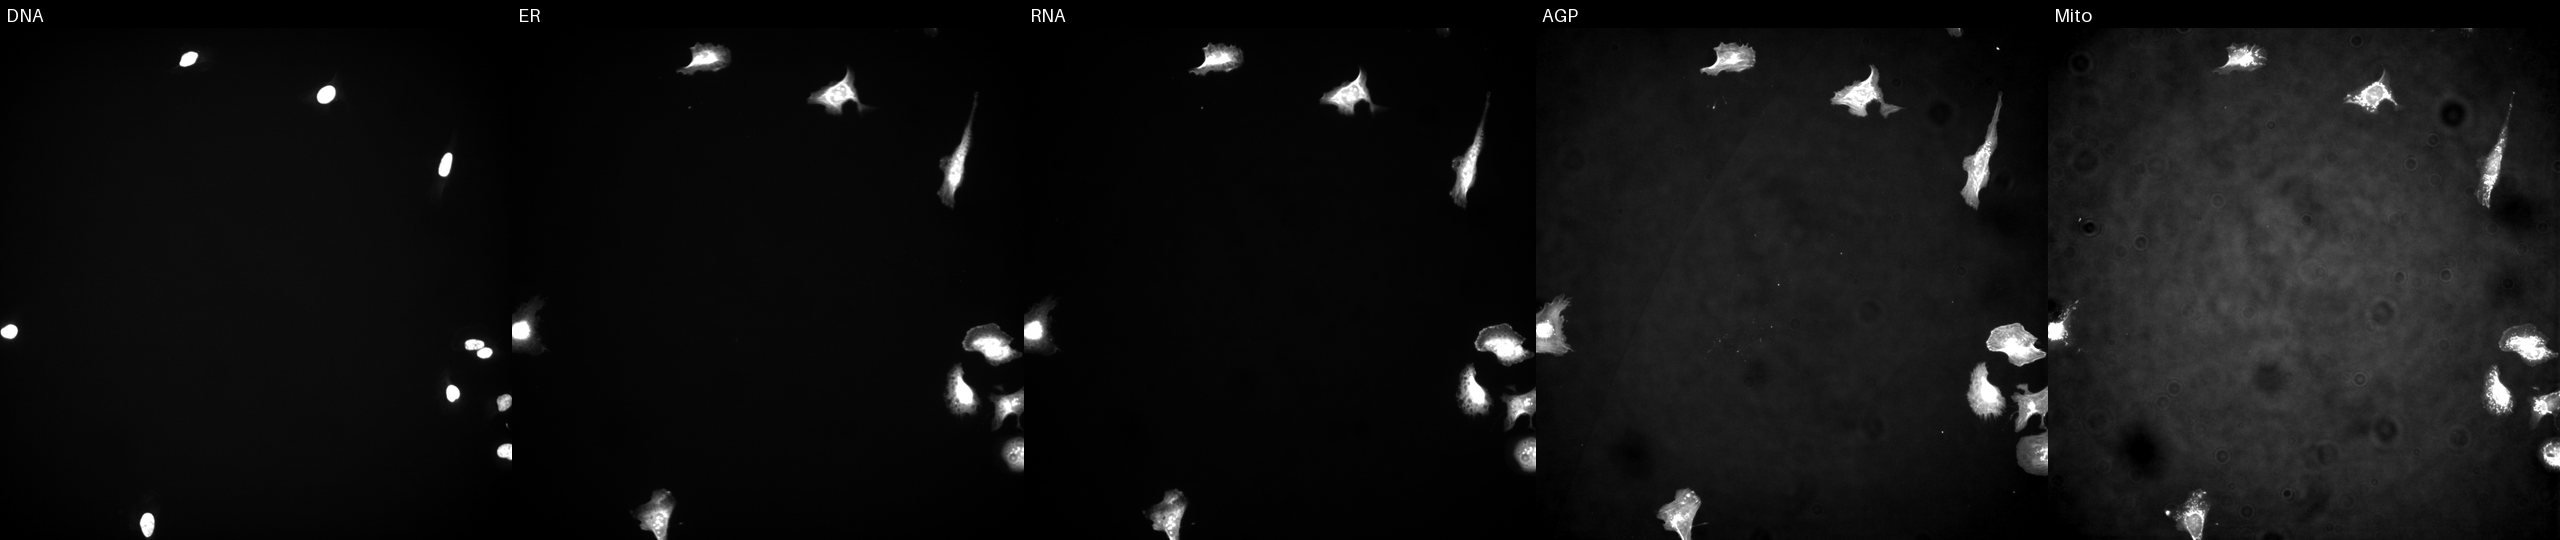
High-content fluorescence microscopy (Cell Painting). Cell line: U2OS. Perturbation: transduced with an ORF construct for C1QTNF1 (JUMP id JCP2022_904370). Panels show, left to right, DNA, ER, RNA, AGP, and Mito.